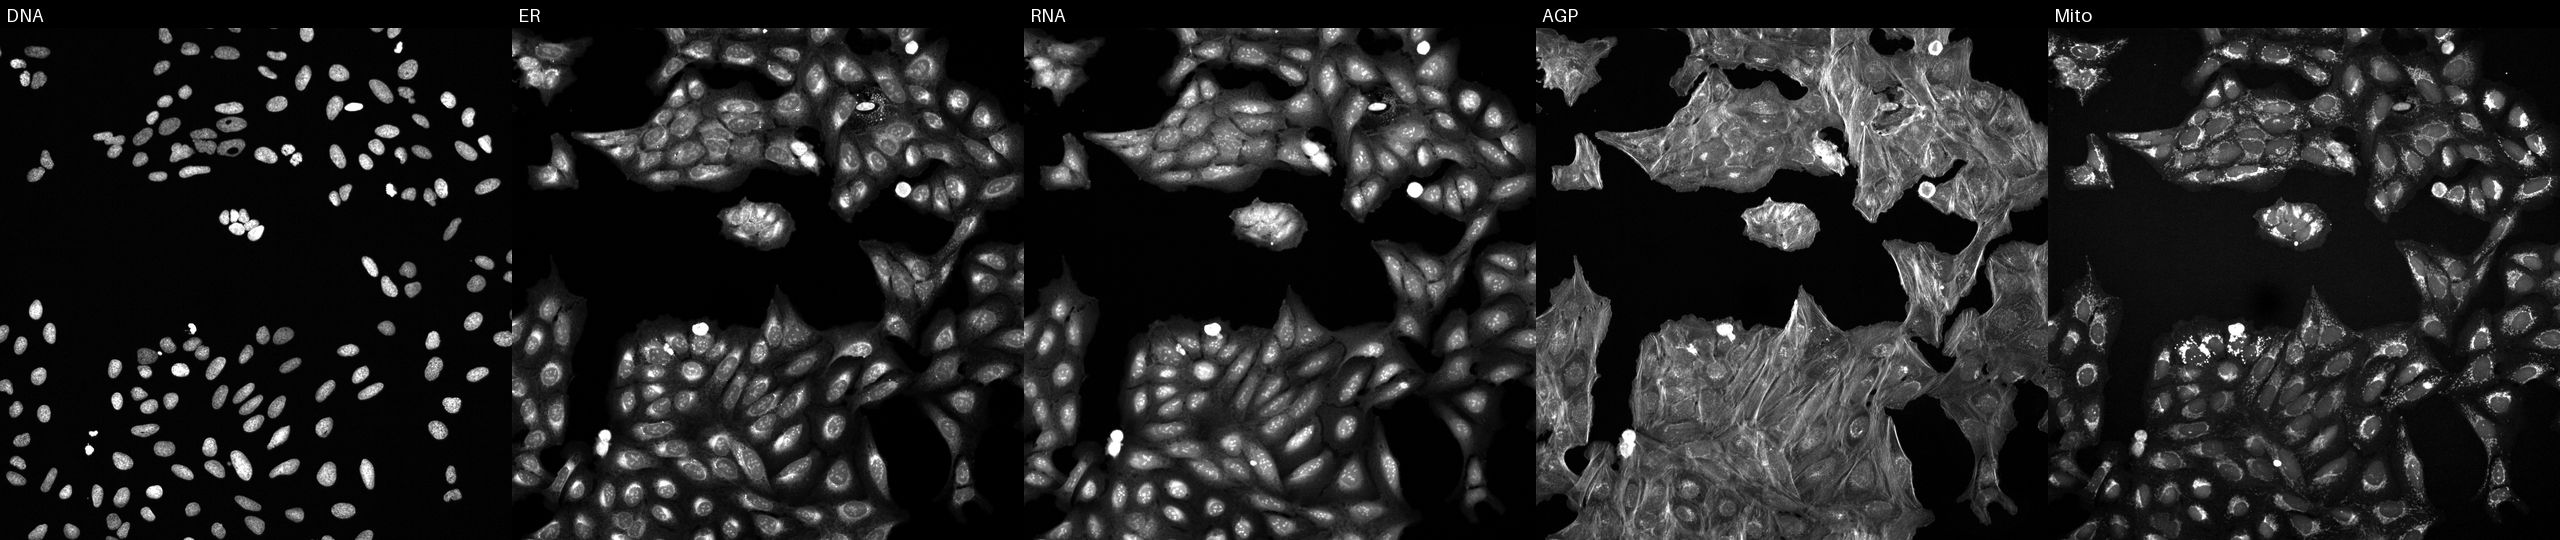
High-content fluorescence microscopy (Cell Painting). Cell line: U2OS. Perturbation: treated with a small-molecule compound (InChIKey FDKYTCYYABCMCD-UHFFFAOYSA-N) [SMILES: O=S(=O)(Nc1ccc(F)cc1)c1cc(-c2noc(C3CCC3)n2)cs1]. From left to right: DNA (nuclei); ER (endoplasmic reticulum); RNA (nucleoli and cytoplasmic RNA); AGP (actin cytoskeleton, Golgi, and plasma membrane); Mito (mitochondria).